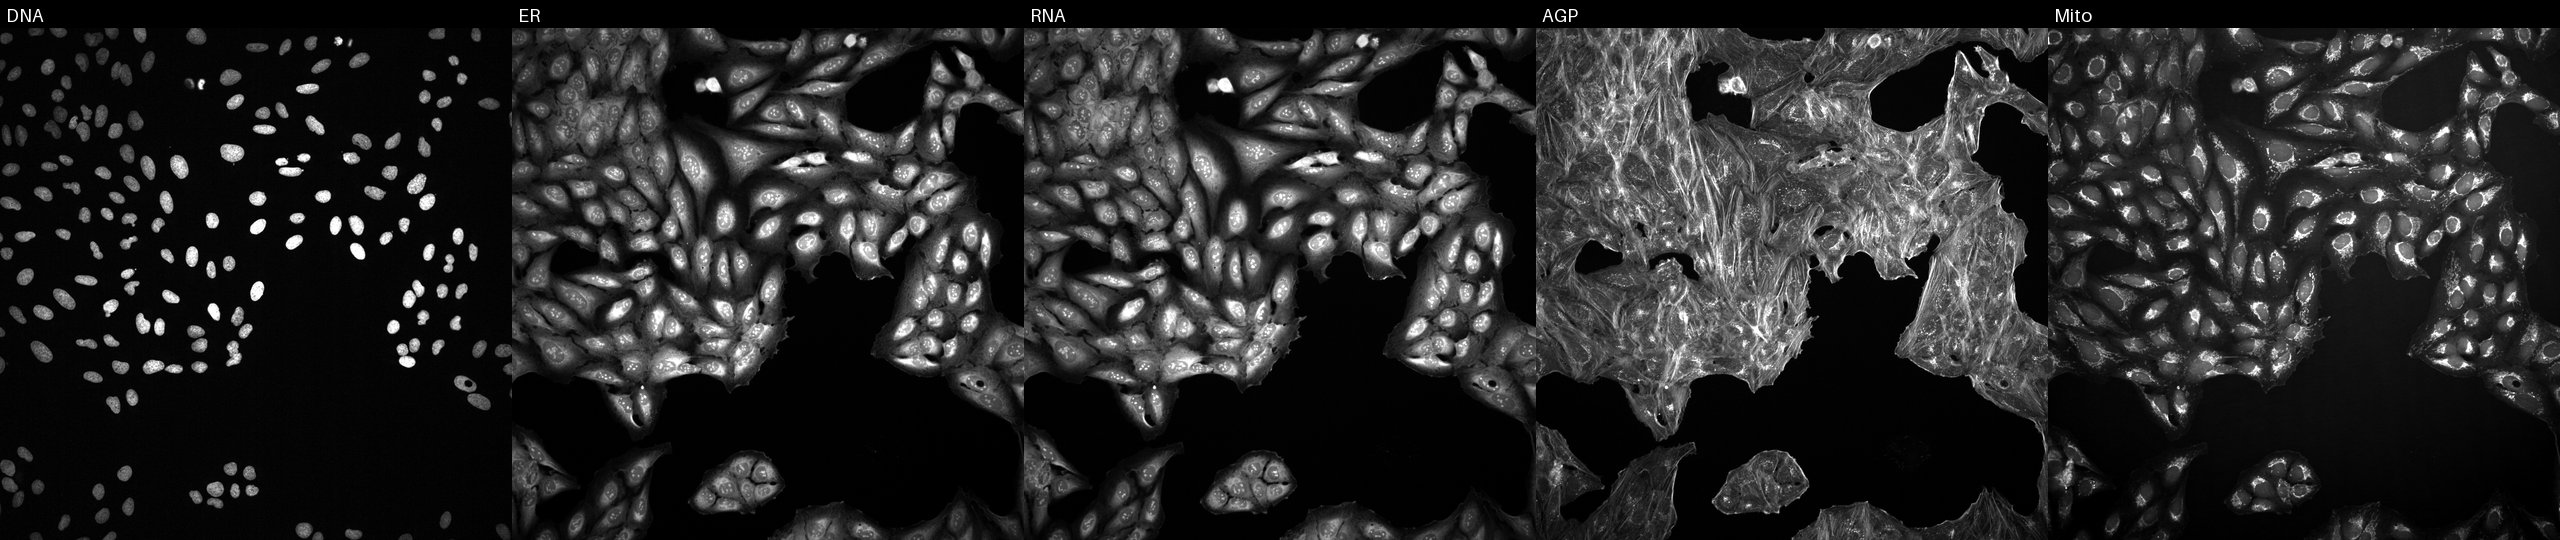
This image strip shows the five Cell Painting channels for a single field of U2OS cells exposed to DMSO alone as a negative control (JUMP id JCP2022_033924). The five panels, left to right, show Hoechst 33342, concanavalin A, SYTO 14, phalloidin and WGA, MitoTracker.